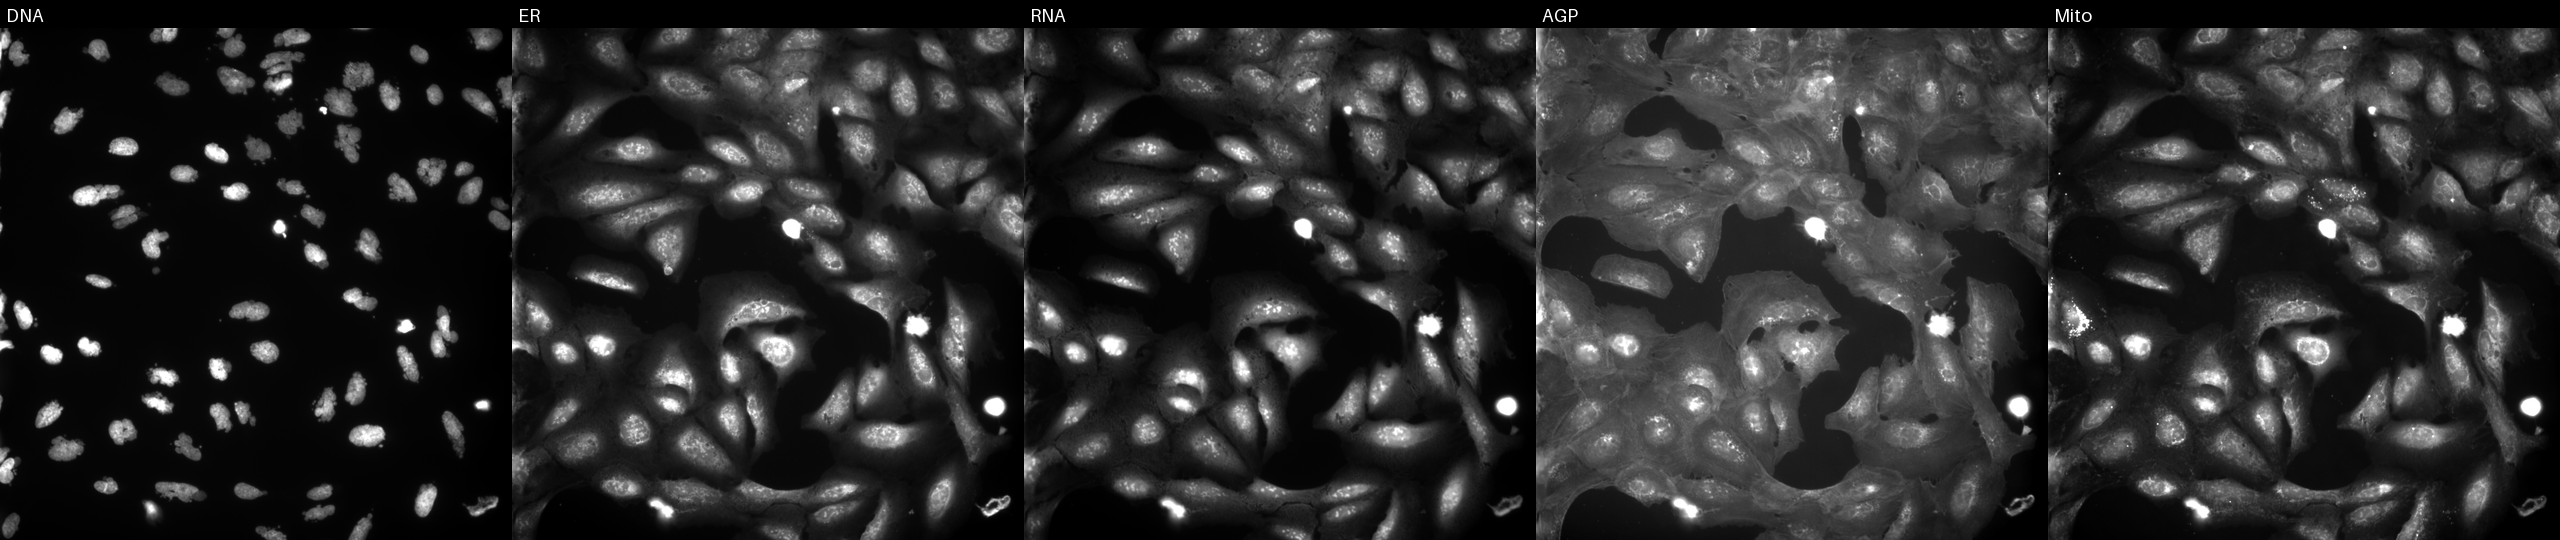
High-content fluorescence microscopy (Cell Painting). Cell line: U2OS. Perturbation: treated with AMG900 (positive-control compound) (JUMP id JCP2022_037716). The five panels, left to right, show Hoechst 33342, concanavalin A, SYTO 14, phalloidin and WGA, MitoTracker.